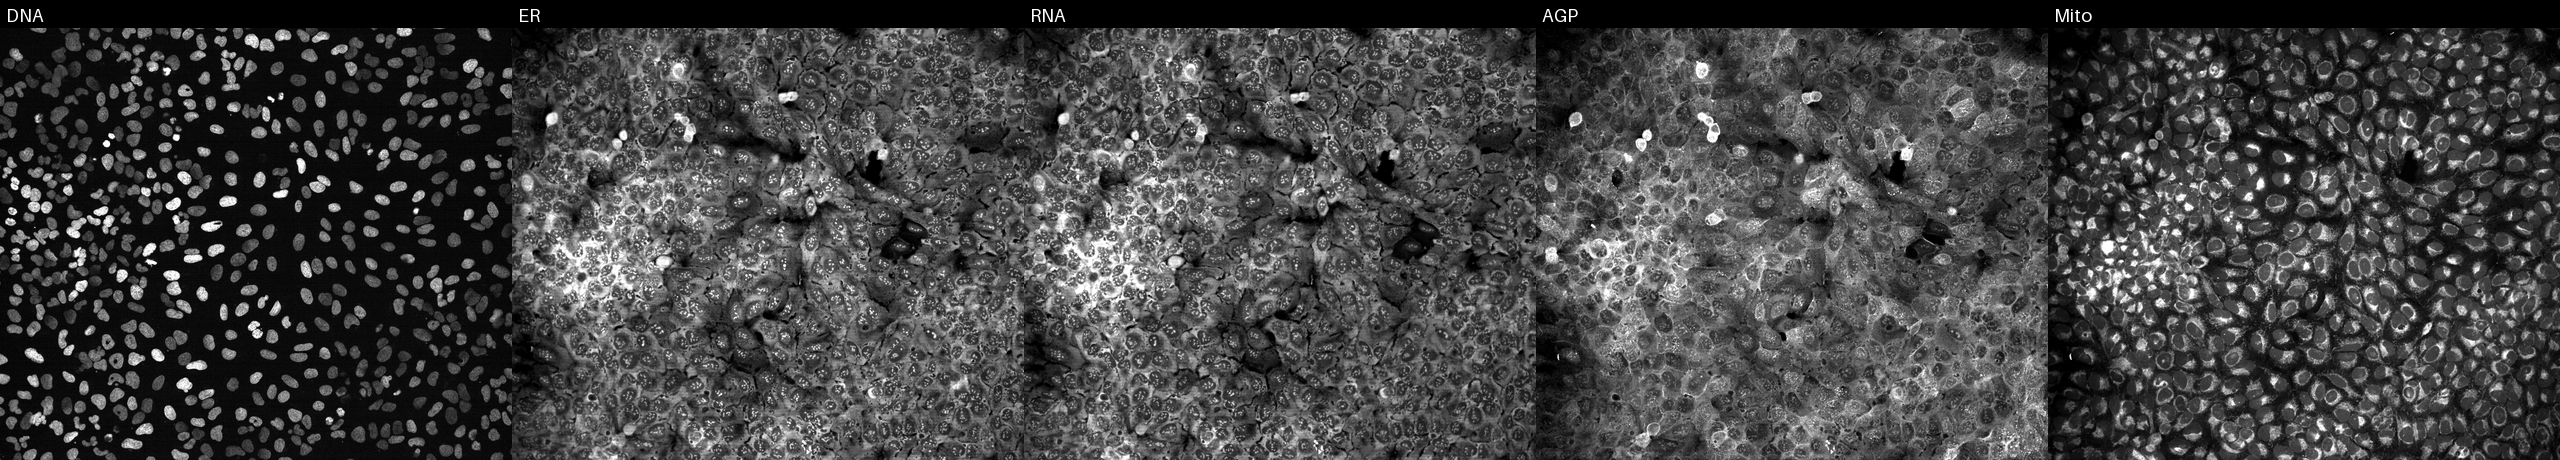
U2OS cells, Cell Painting assay, CRISPR-edited to disrupt VPS4B. The five panels, left to right, show DNA, ER, RNA, AGP, and Mito. Each panel is percentile-stretched 16-bit fluorescence.